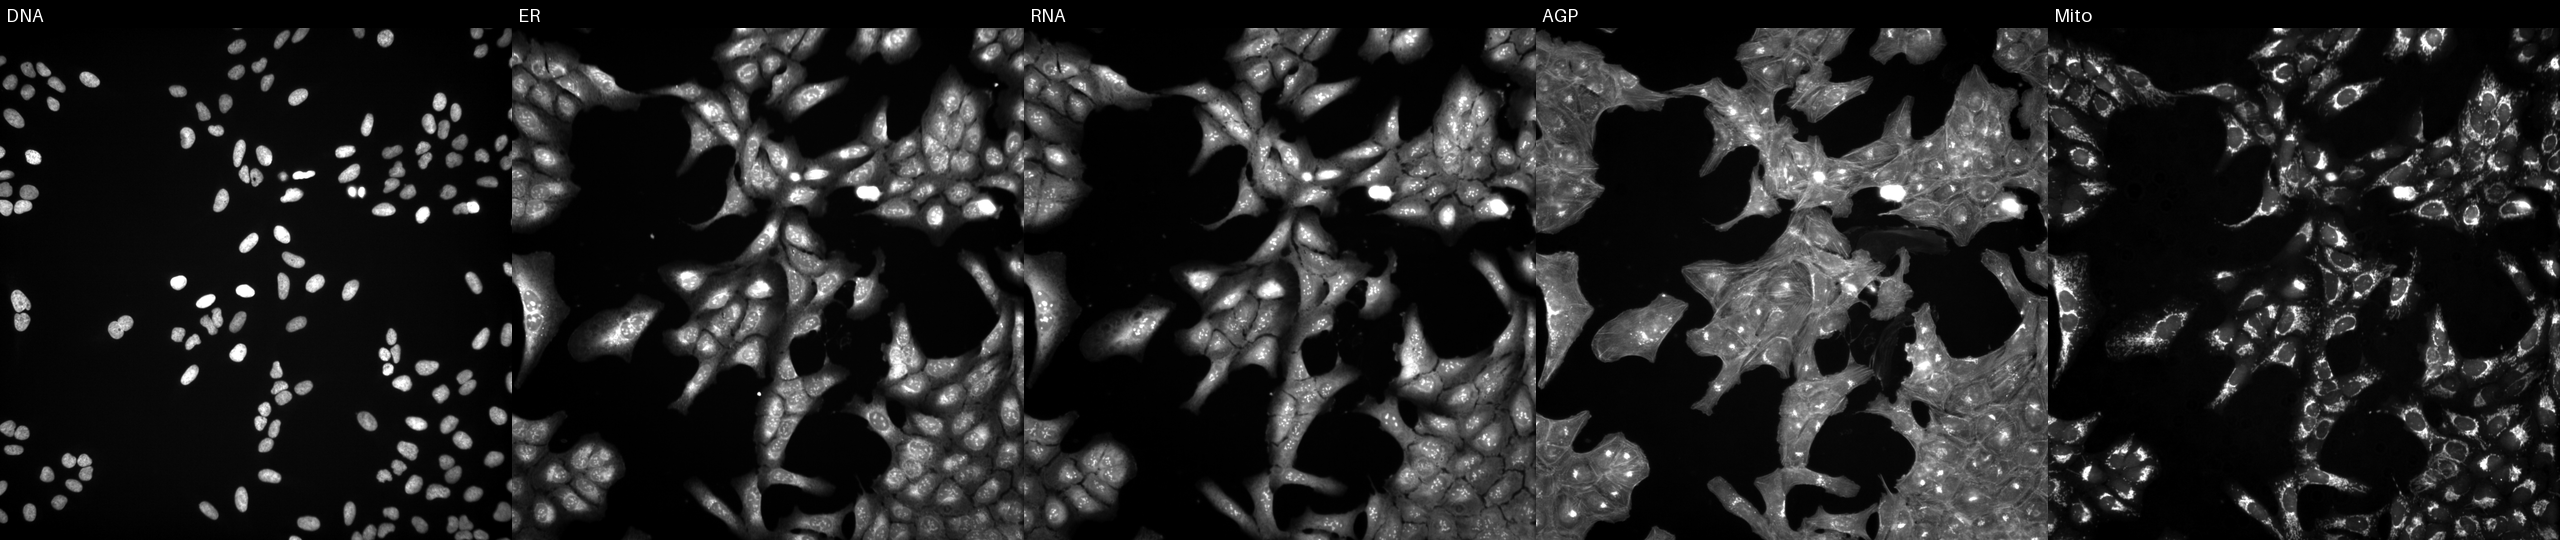
JUMP Cell Painting — TARGET2 plate. U2OS cells treated with DMSO vehicle only (negative control). The five panels, left to right, show DNA, ER, RNA, AGP, and Mito.